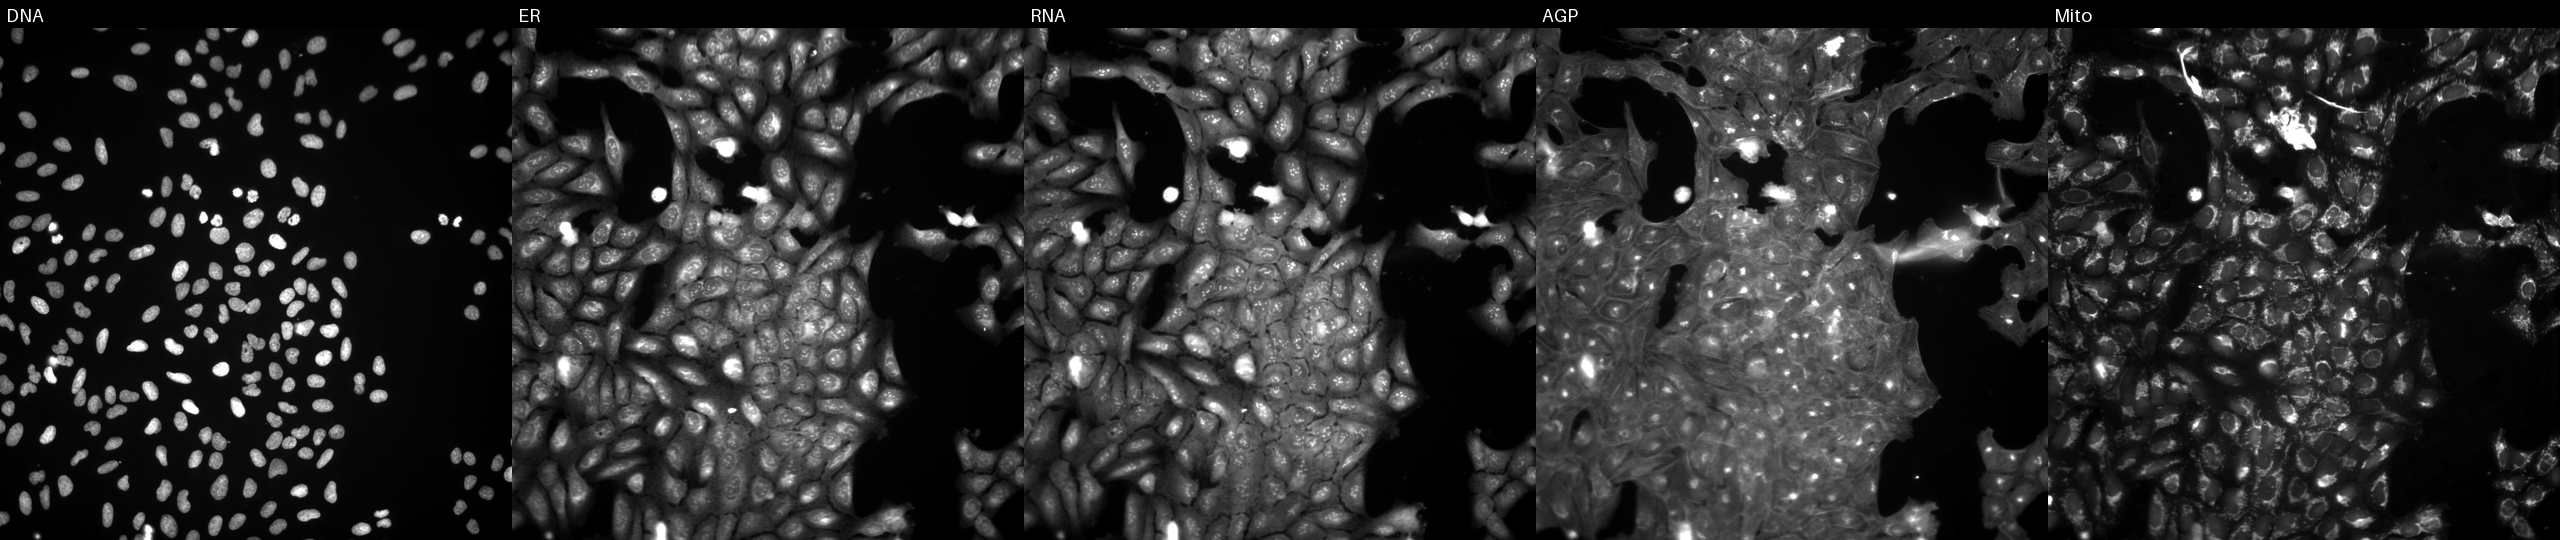
From left to right: Hoechst 33342, concanavalin A, SYTO 14, phalloidin and WGA, MitoTracker. U2OS osteosarcoma cells perturbed with a small-molecule compound (InChIKey GUUGZPSUOTWOMD-UHFFFAOYSA-N) [SMILES: Oc1ccc(C(O)O)[nH]1]. Cell Painting assay, JUMP-CP dataset.